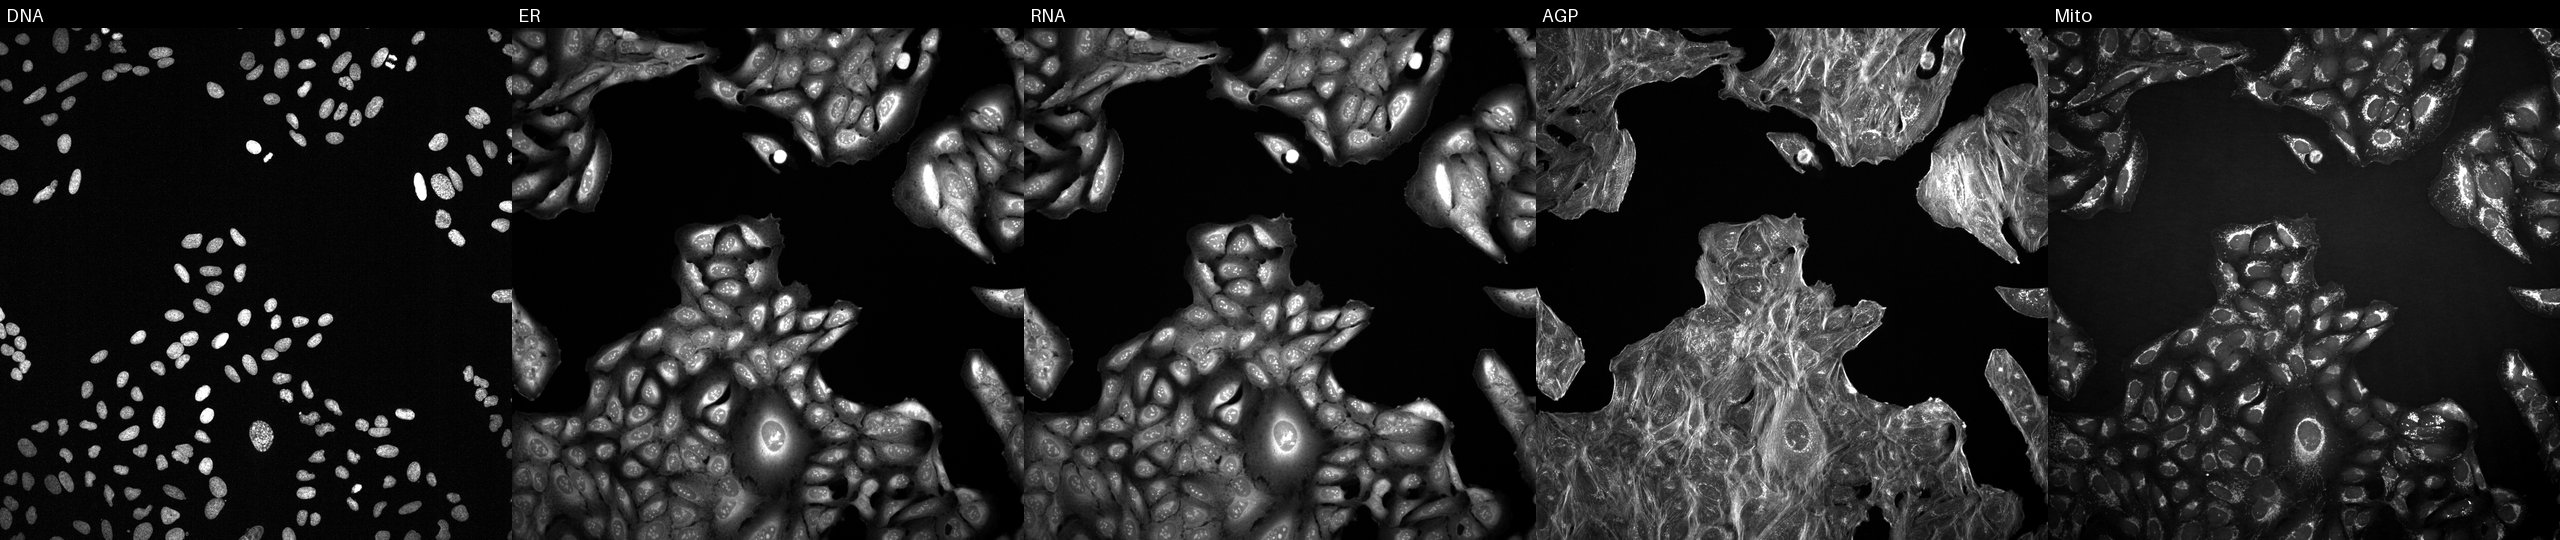
This image strip shows the five Cell Painting channels for a single field of U2OS cells exposed to a small-molecule compound (JUMP id JCP2022_095007). Channels (left→right): Hoechst 33342, concanavalin A, SYTO 14, phalloidin and WGA, MitoTracker.